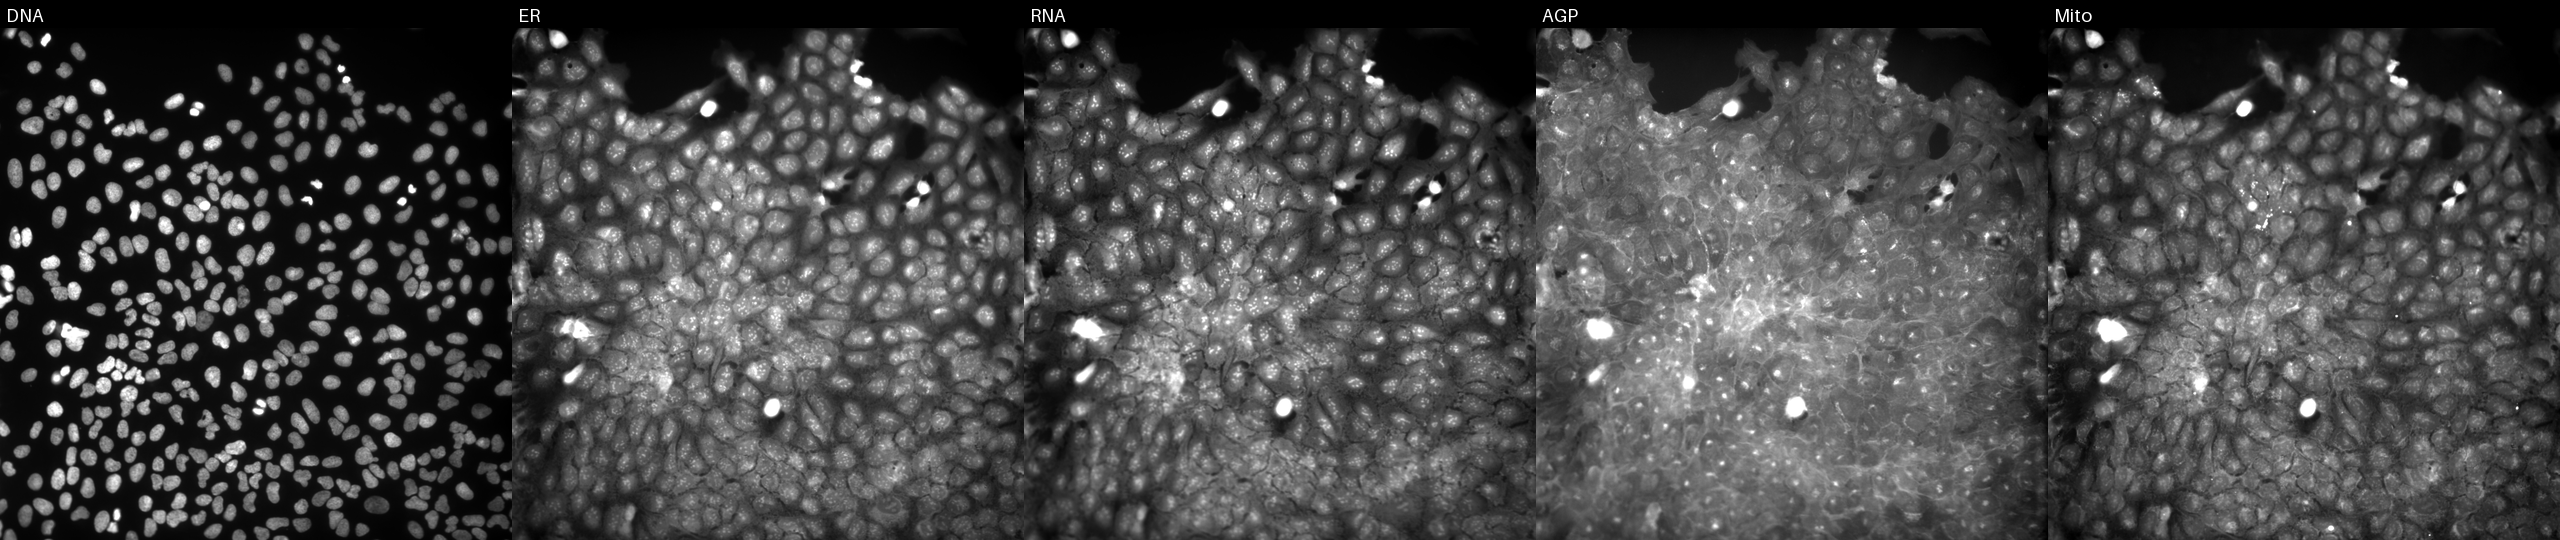
High-content fluorescence microscopy (Cell Painting). Cell line: U2OS. Perturbation: exposed to a small-molecule compound (InChIKey GCVAQUZPSUFJLK-UHFFFAOYSA-N) (JUMP id JCP2022_024609). Panels show, left to right, DNA (nuclei); ER (endoplasmic reticulum); RNA (nucleoli and cytoplasmic RNA); AGP (actin cytoskeleton, Golgi, and plasma membrane); Mito (mitochondria).